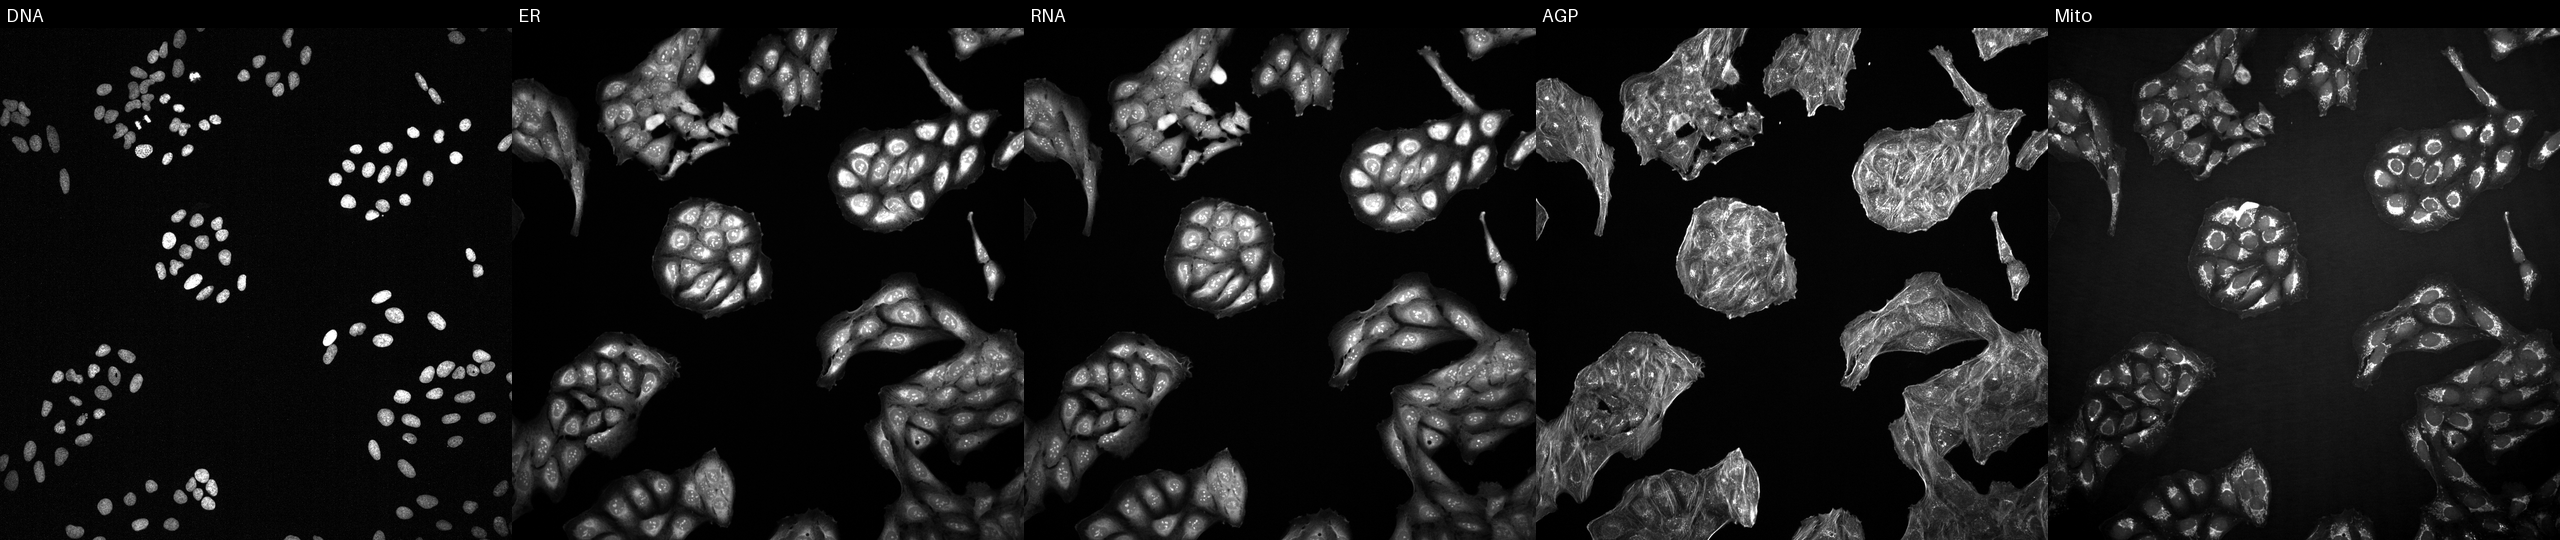
This image strip shows the five Cell Painting channels for a single field of U2OS cells perturbed with a small-molecule compound (InChIKey CMSMOCZEIVJLDB-UHFFFAOYSA-N) [SMILES: O=P1(N(CCCl)CCCl)NCCCO1]. The five panels, left to right, show Hoechst 33342, concanavalin A, SYTO 14, phalloidin and WGA, MitoTracker.